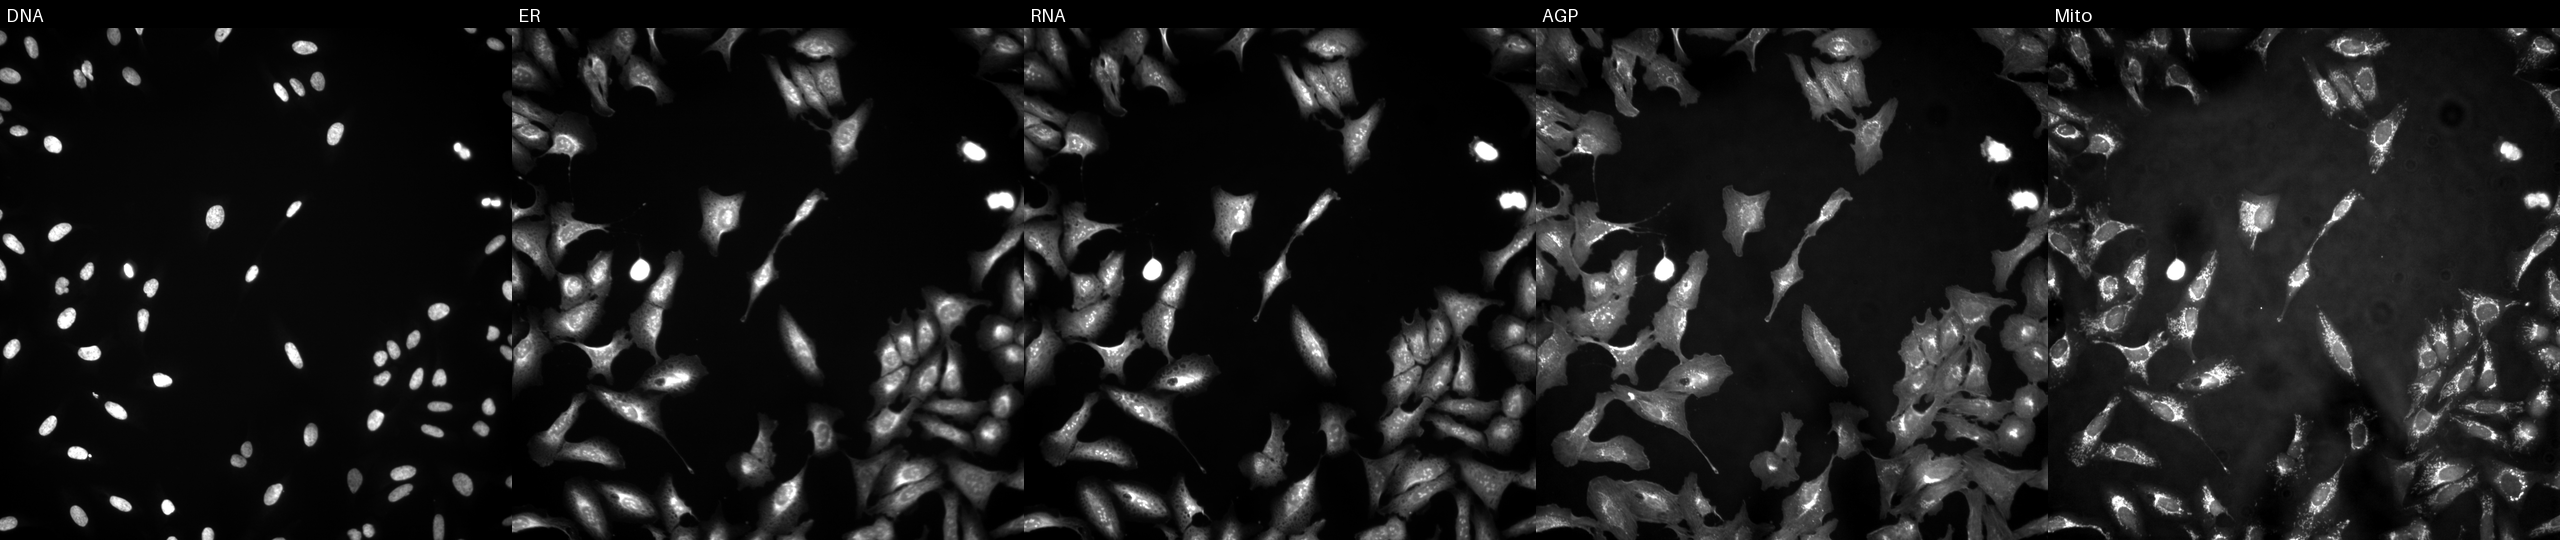
JUMP Cell Painting — ORF plate. U2OS cells with DNM1L overexpressed (ORF). From left to right: Hoechst 33342, concanavalin A, SYTO 14, phalloidin and WGA, MitoTracker.